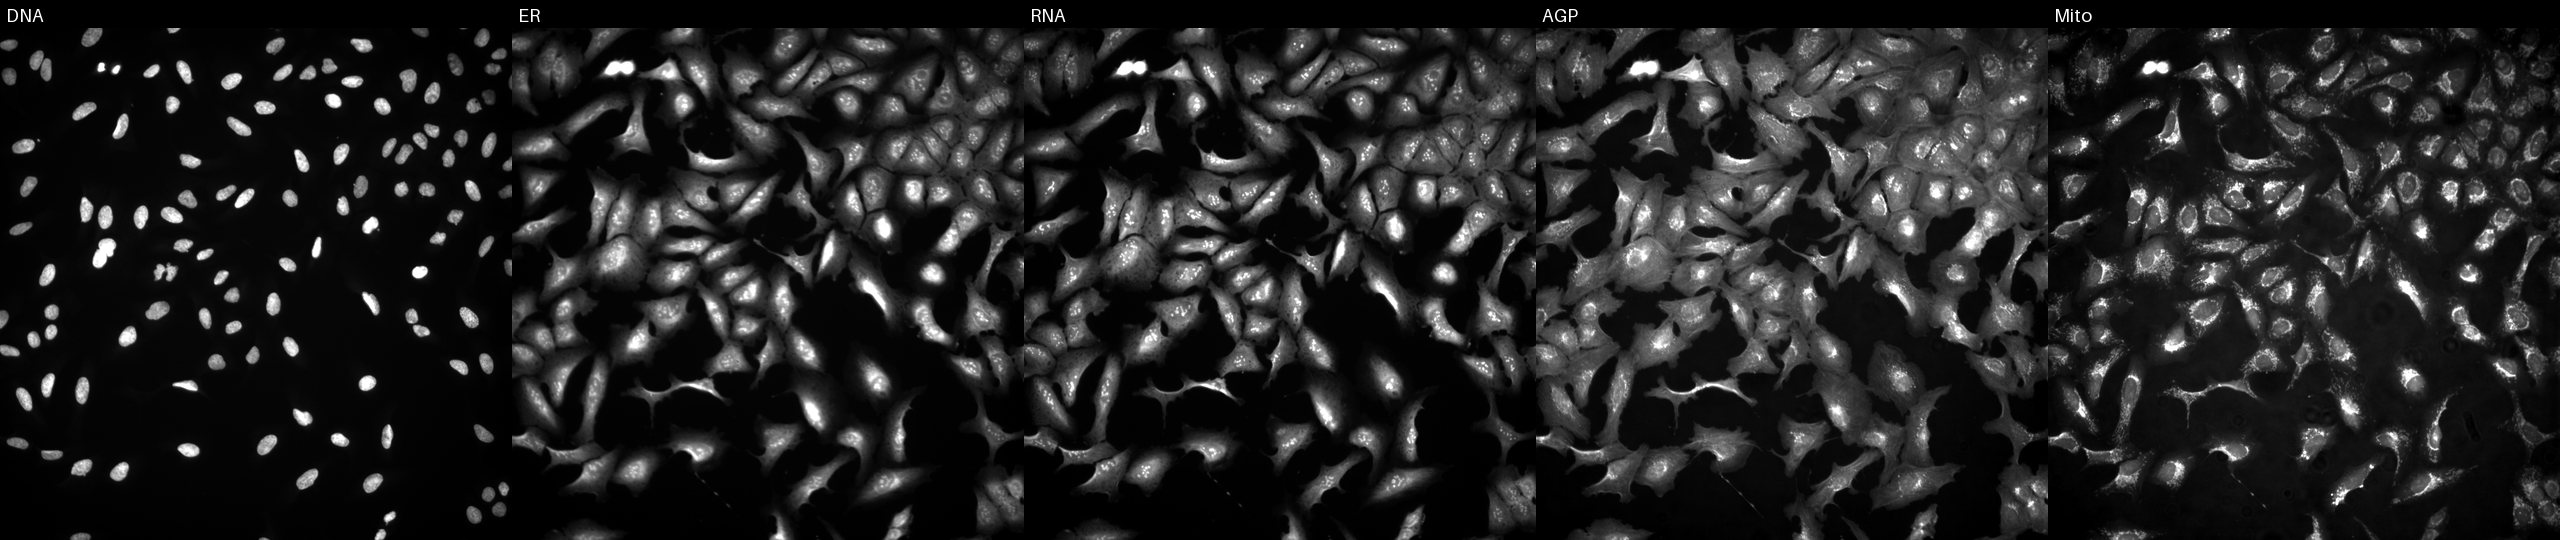
U2OS cells, Cell Painting assay, overexpressing KCNS3 via ORF transduction. Channels (left→right): DNA, ER, RNA, AGP, and Mito. Each panel is percentile-stretched 16-bit fluorescence. Source 4, plate BR00124787, well N04.